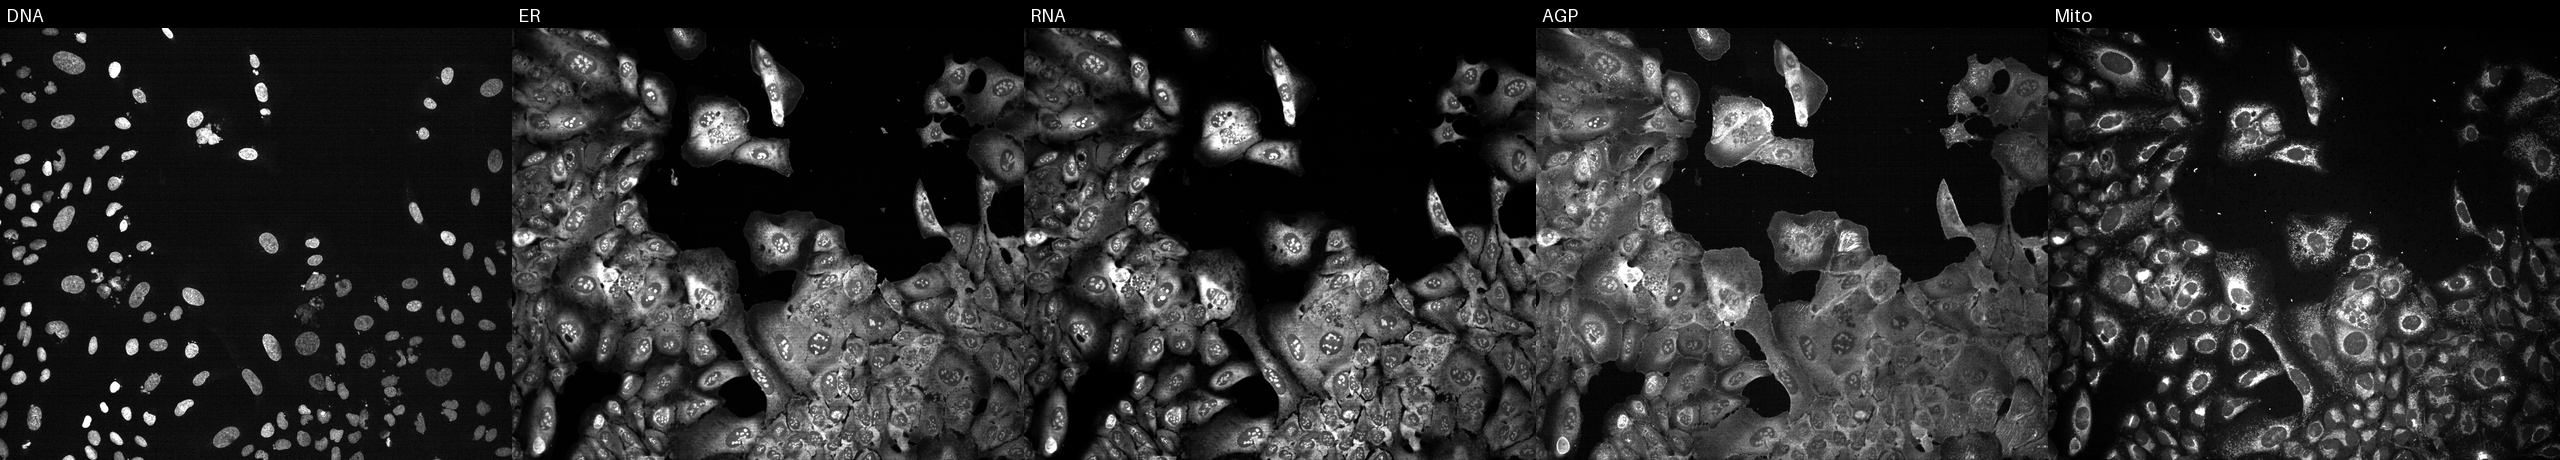
Five-channel Cell Painting image of U2OS cells CRISPR-edited to disrupt UGT3A1. From left to right: DNA (nuclei); ER (endoplasmic reticulum); RNA (nucleoli and cytoplasmic RNA); AGP (actin cytoskeleton, Golgi, and plasma membrane); Mito (mitochondria). Source 13, plate CP-CC9-R3-01, well G20.